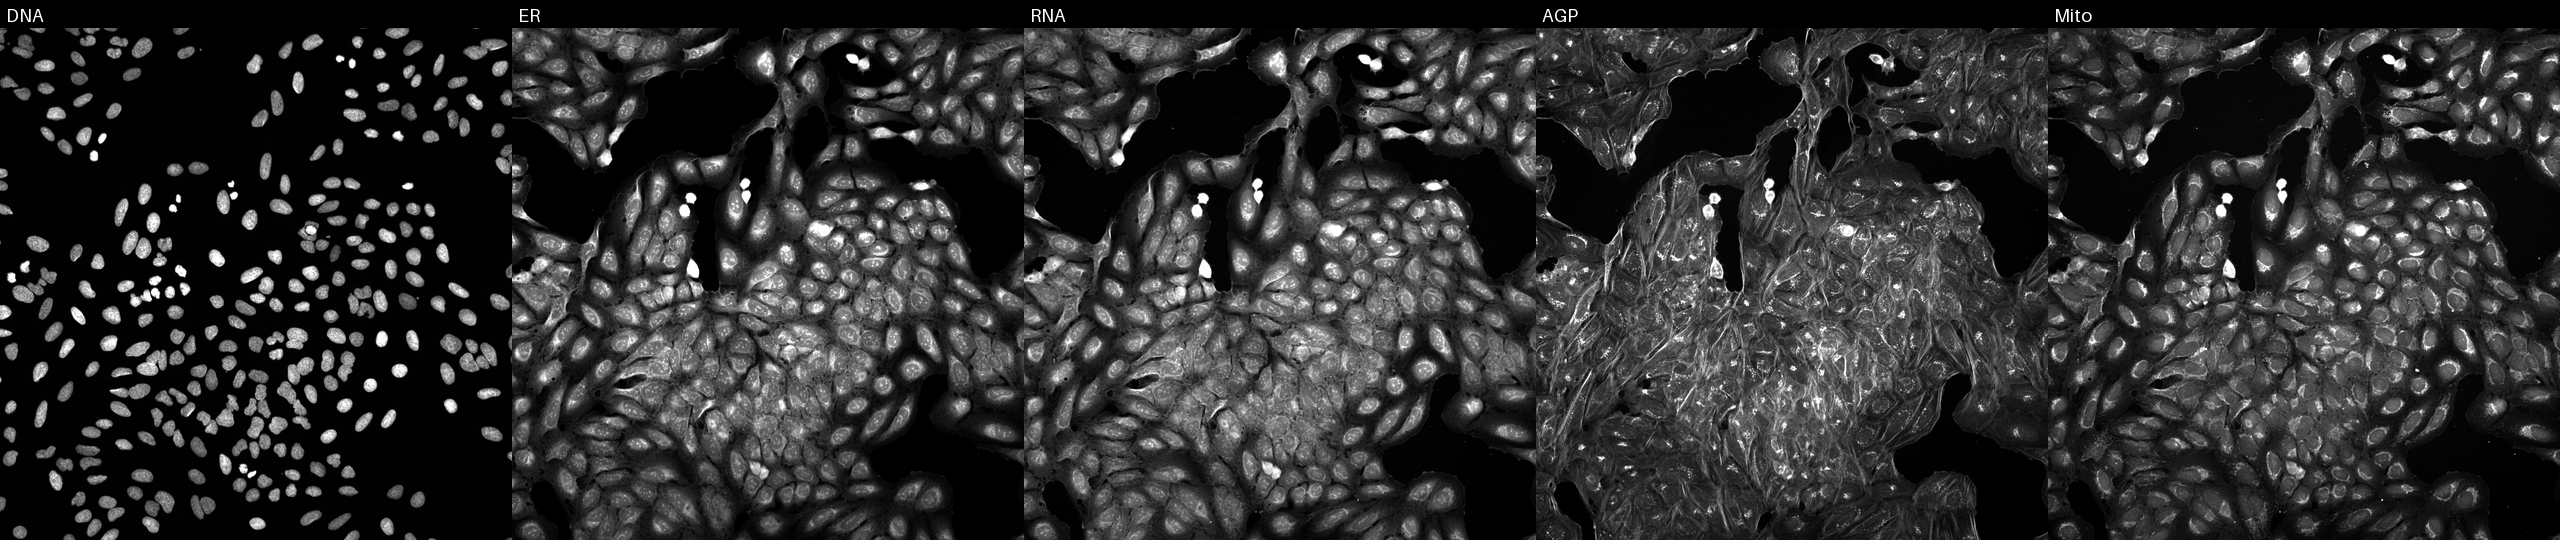
This image strip shows the five Cell Painting channels for a single field of U2OS cells treated with a small-molecule compound (JUMP id JCP2022_091082). Panels show, left to right, Hoechst 33342, concanavalin A, SYTO 14, phalloidin and WGA, MitoTracker.